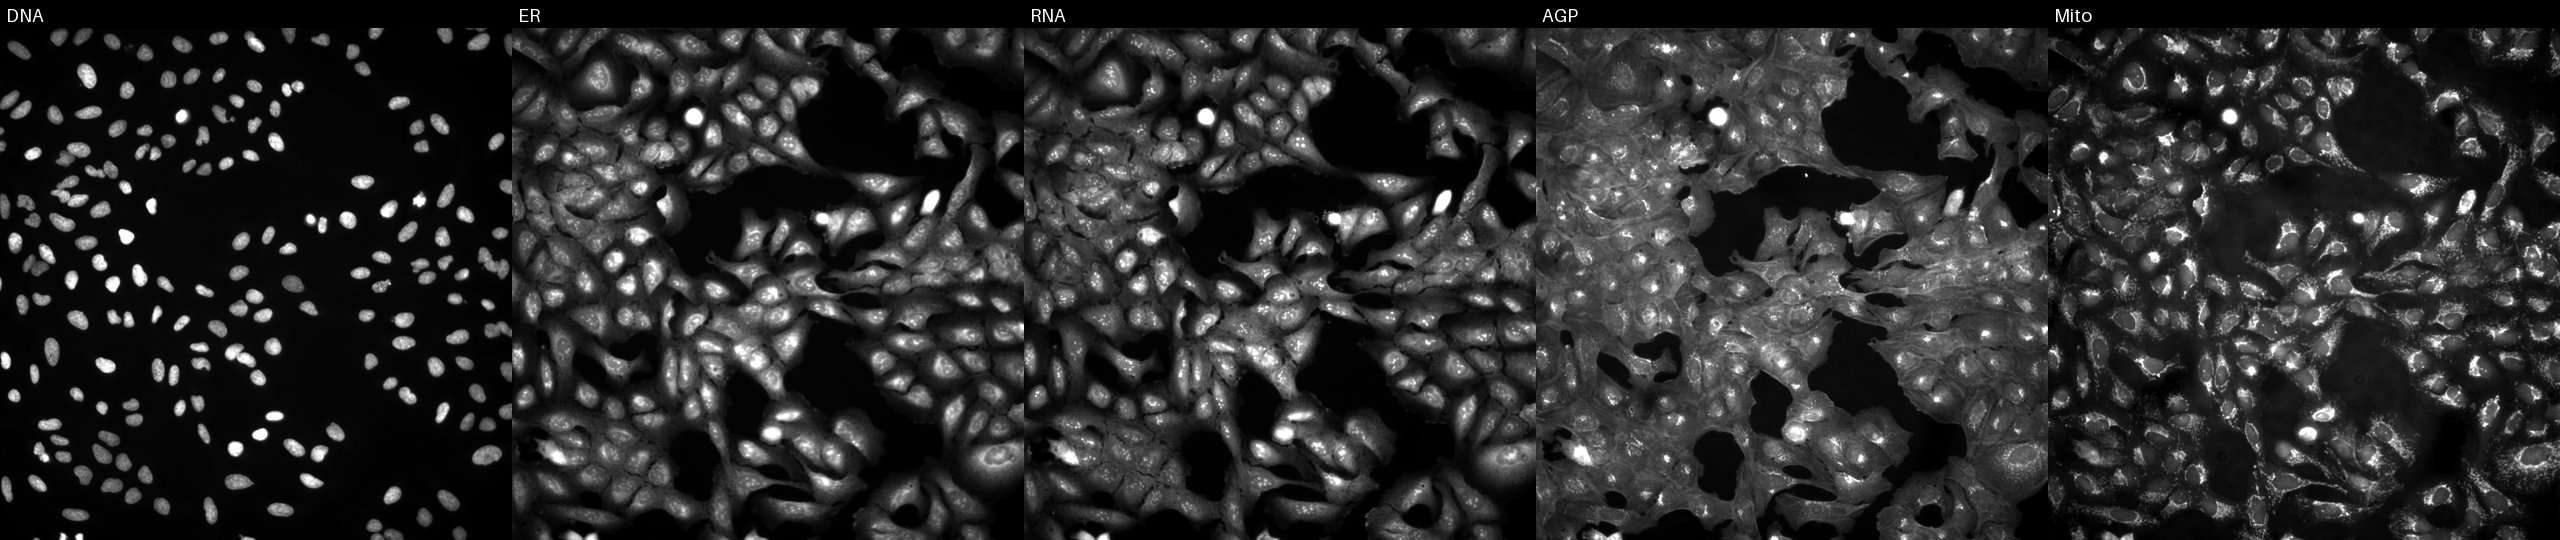
High-content fluorescence microscopy (Cell Painting). Cell line: U2OS. Perturbation: in an empty control well (no perturbation). Channels (left→right): DNA, ER, RNA, AGP, and Mito. Source 4, plate BR00123946, well M16.